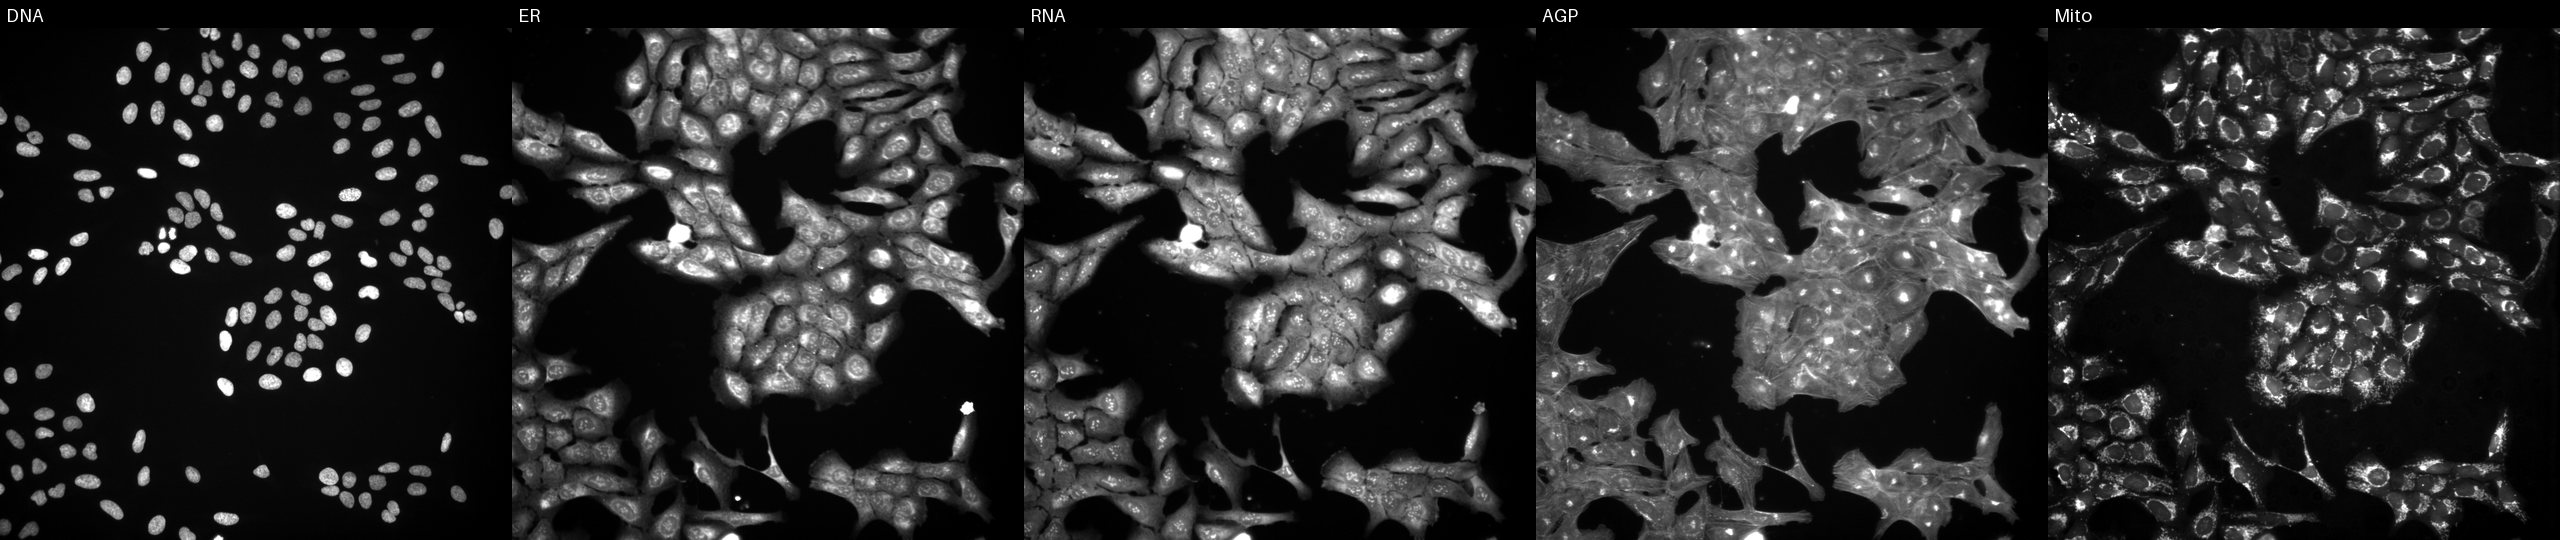
JUMP Cell Painting — COMPOUND plate. U2OS cells exposed to a small-molecule compound (InChIKey XFRGAFGJTXJRDS-UHFFFAOYSA-N). Panels show, left to right, Hoechst 33342, concanavalin A, SYTO 14, phalloidin and WGA, MitoTracker.